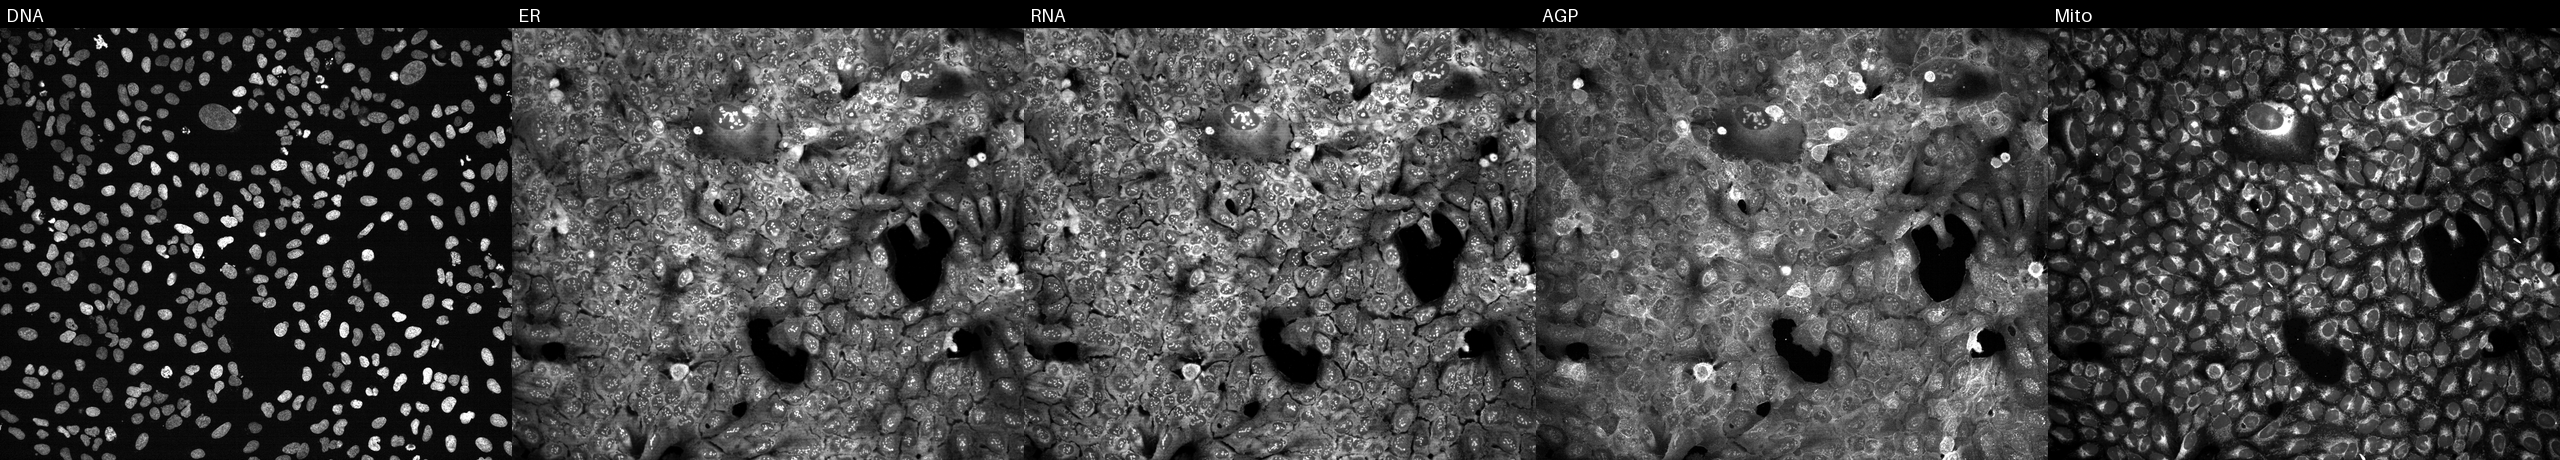
This image strip shows the five Cell Painting channels for a single field of U2OS cells CRISPR-edited to disrupt RALB. The five panels, left to right, show DNA, ER, RNA, AGP, and Mito.